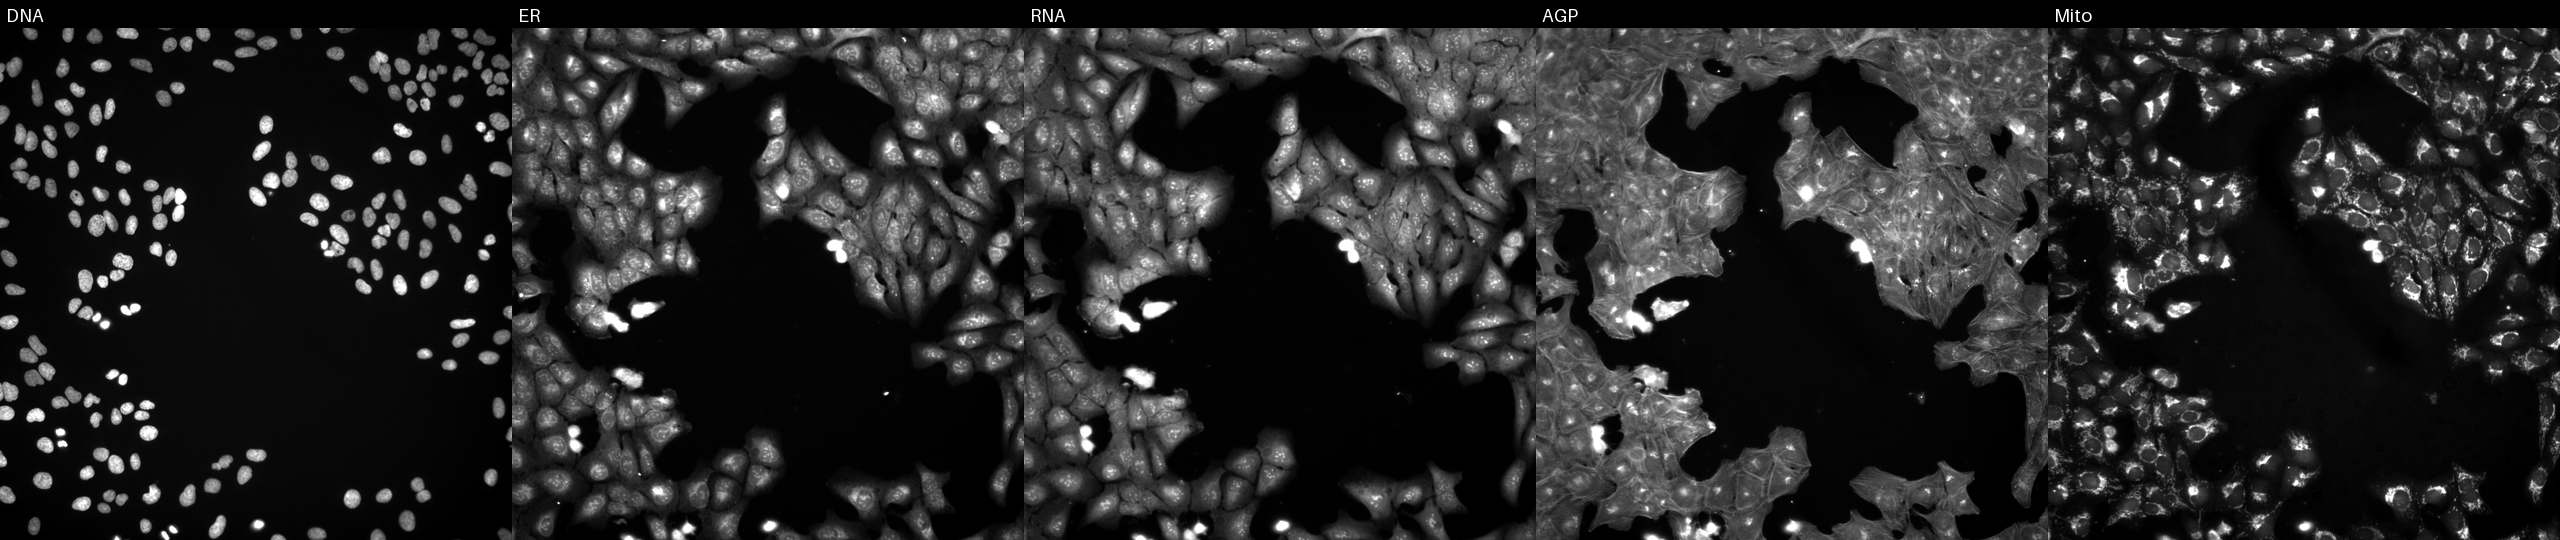
Panels show, left to right, Hoechst 33342, concanavalin A, SYTO 14, phalloidin and WGA, MitoTracker. U2OS osteosarcoma cells perturbed with a small-molecule compound. Cell Painting assay, JUMP-CP dataset. Source 3, plate JCPQC053, well C05.